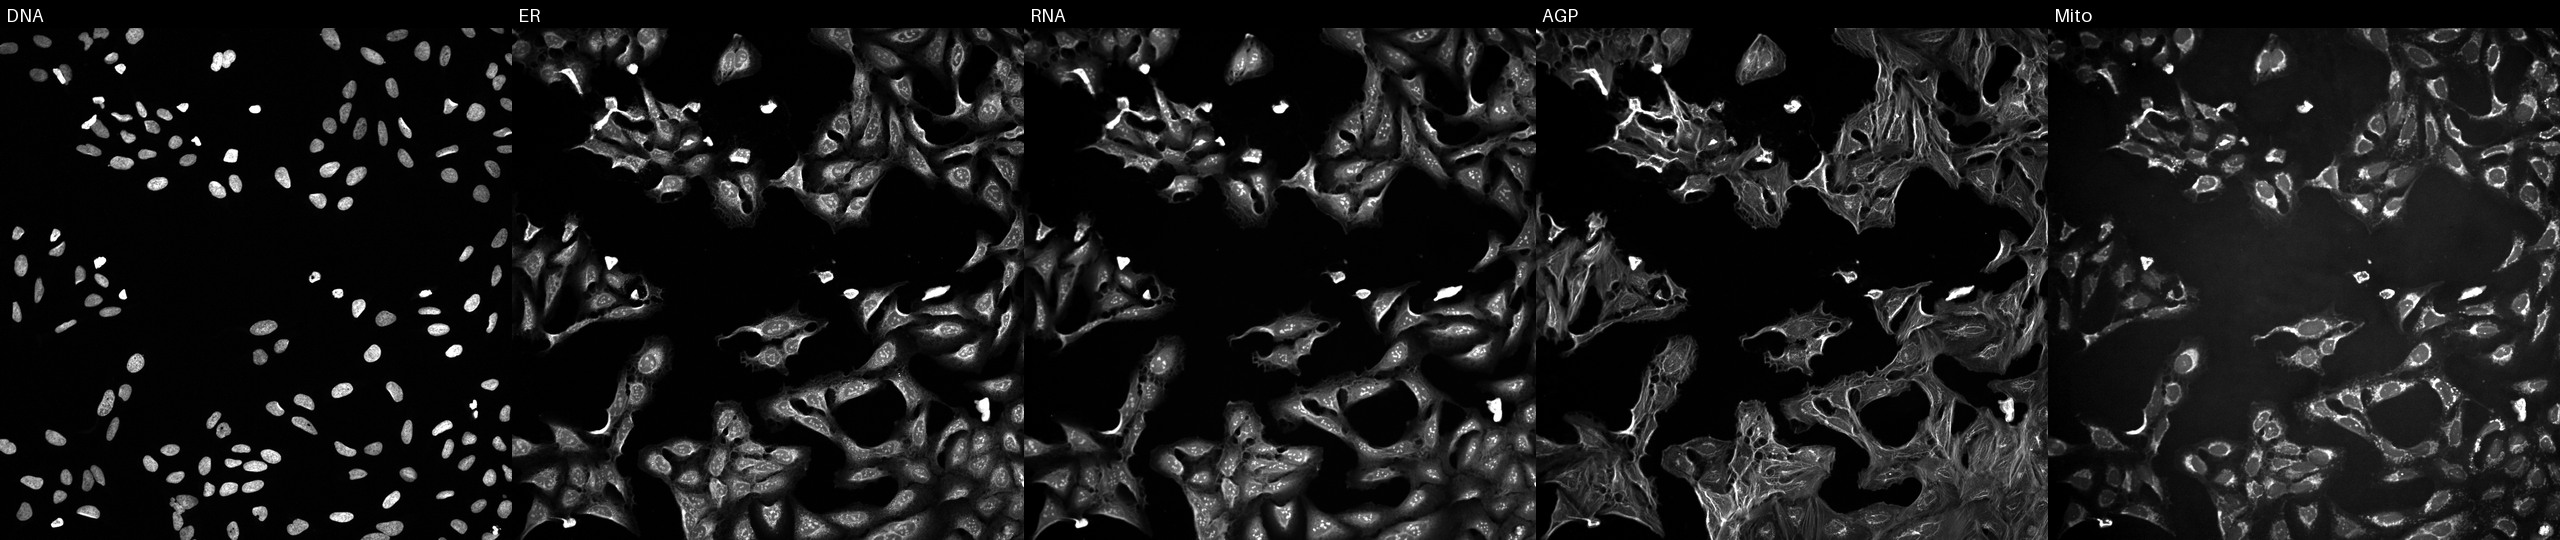
High-content fluorescence microscopy (Cell Painting). Cell line: U2OS. Perturbation: perturbed with a small-molecule compound. Panels show, left to right, Hoechst 33342, concanavalin A, SYTO 14, phalloidin and WGA, MitoTracker. Source 10, plate Dest210727-153003, well N05.